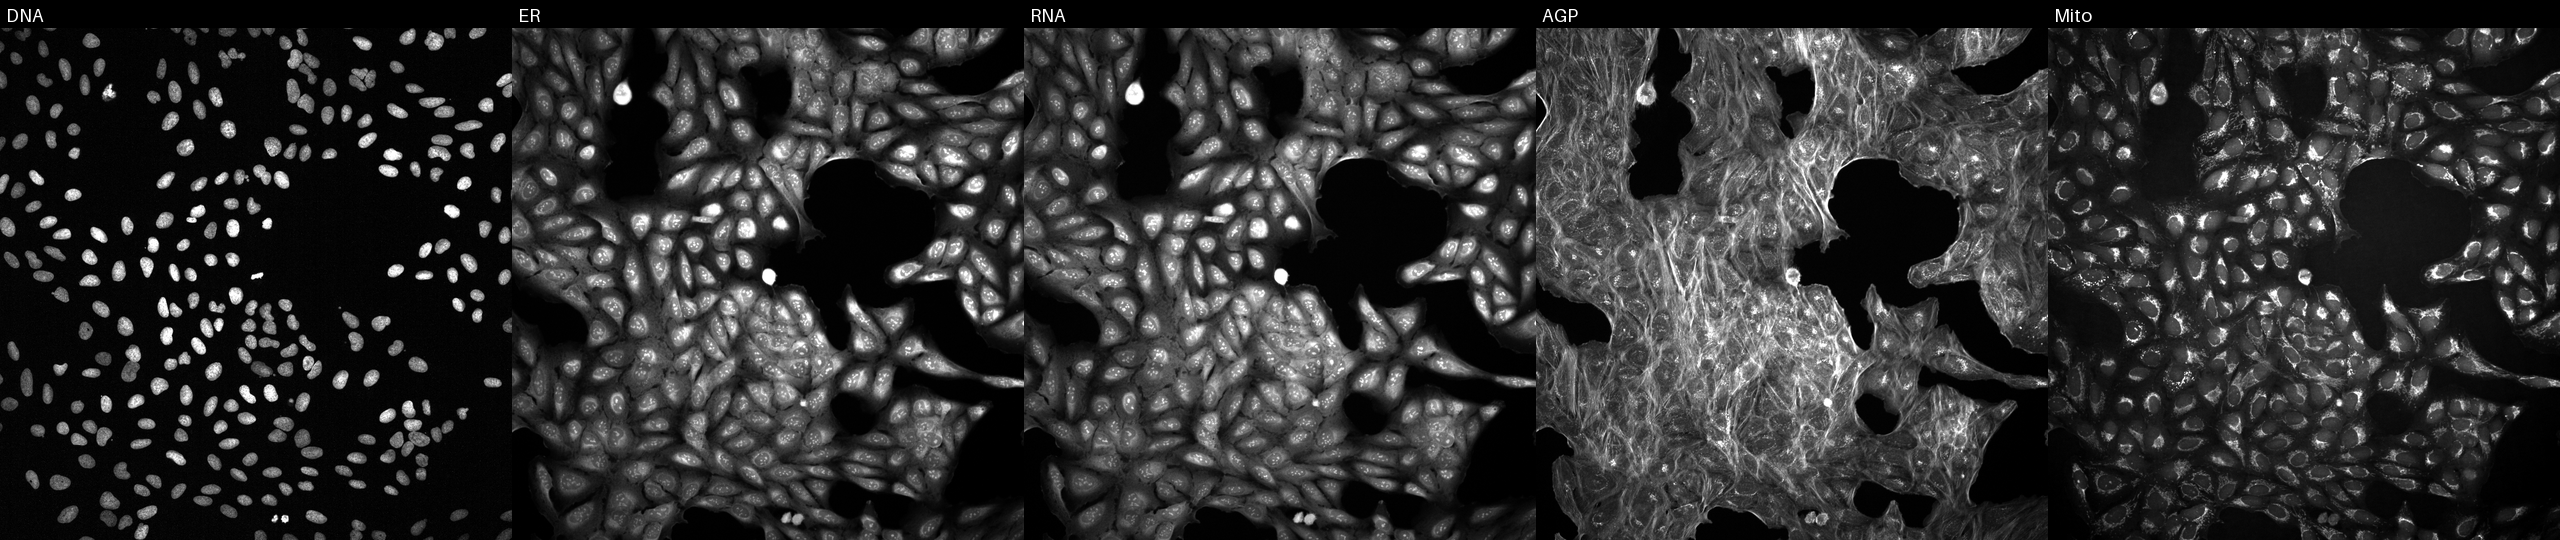
This image strip shows the five Cell Painting channels for a single field of U2OS cells treated with DMSO vehicle only (negative control) (JUMP id JCP2022_033924). Channels (left→right): Hoechst 33342, concanavalin A, SYTO 14, phalloidin and WGA, MitoTracker.